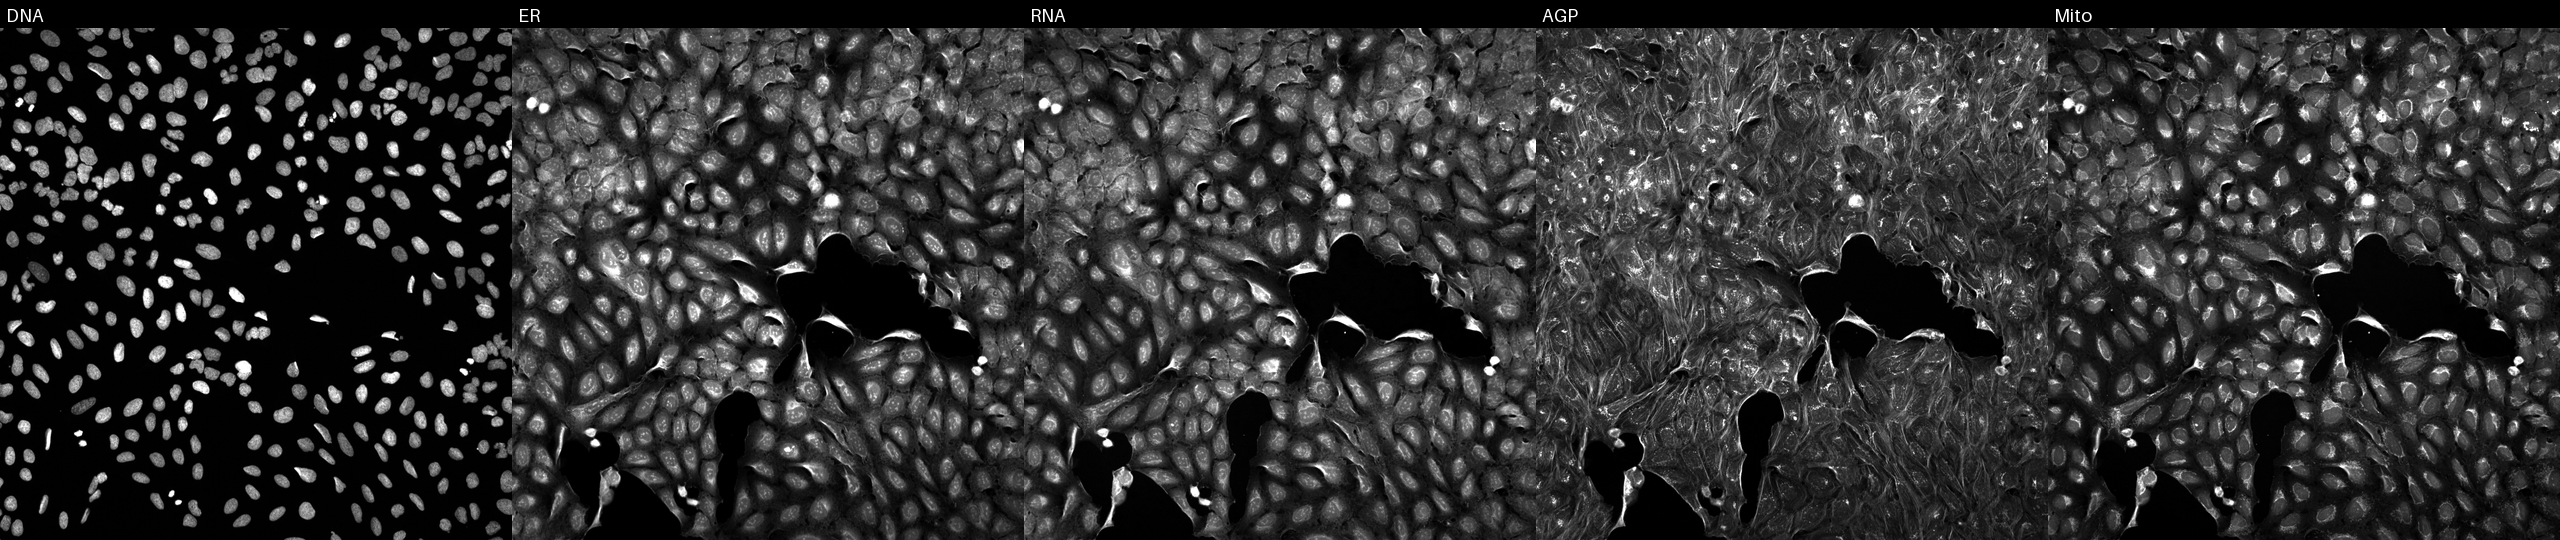
U2OS cells, Cell Painting assay, exposed to a small-molecule compound (InChIKey QYQCEQWBDUQZHT-UHFFFAOYSA-N). Channels (left→right): Hoechst 33342, concanavalin A, SYTO 14, phalloidin and WGA, MitoTracker. Each panel is percentile-stretched 16-bit fluorescence.